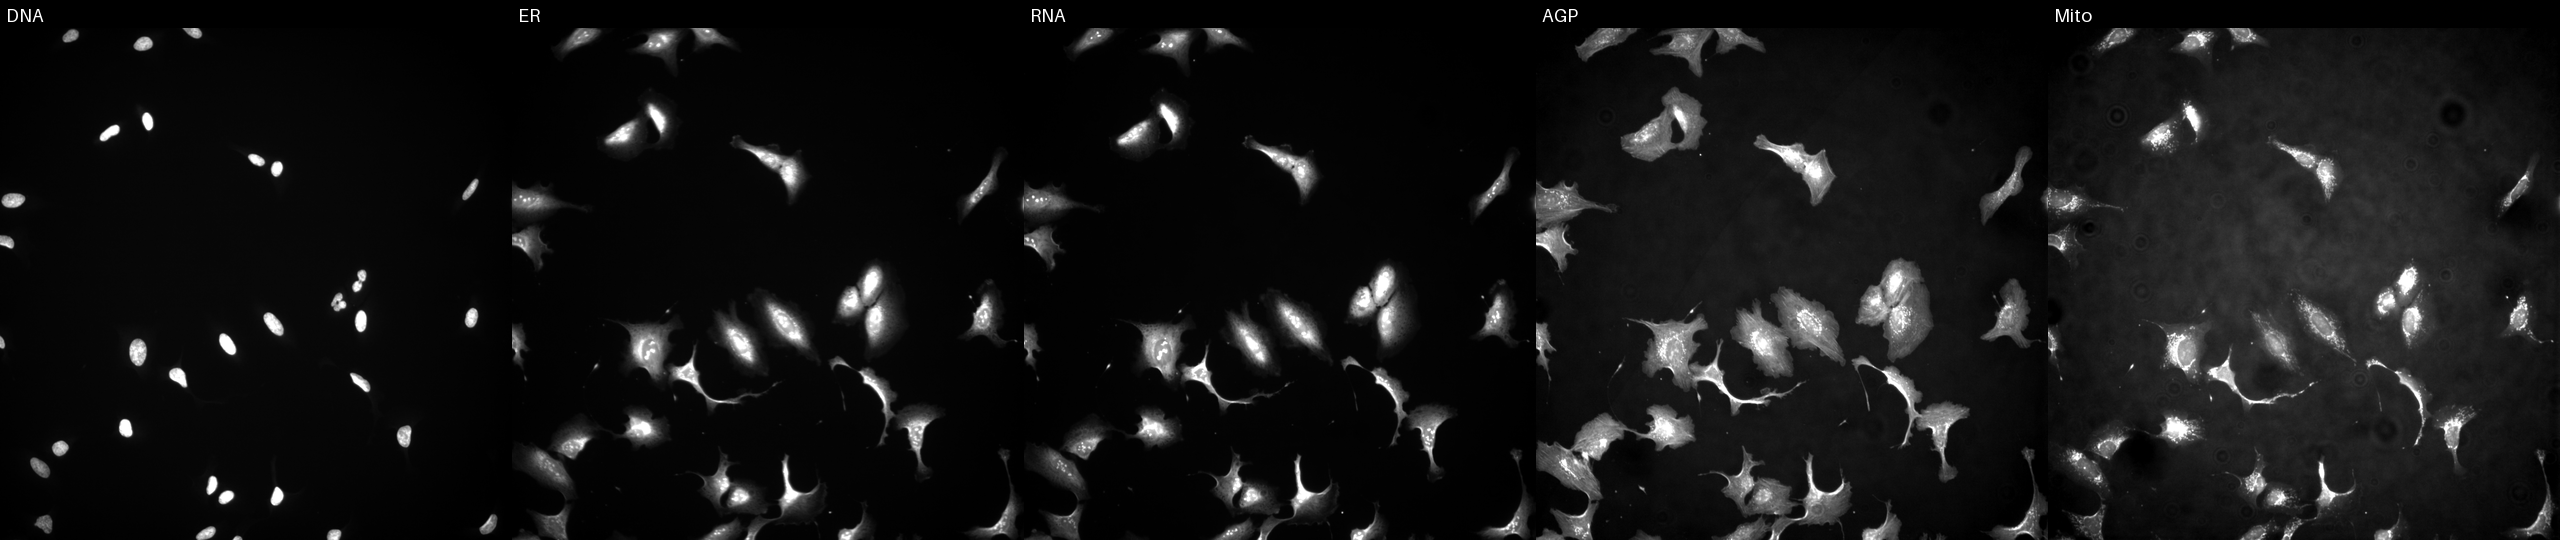
High-content fluorescence microscopy (Cell Painting). Cell line: U2OS. Perturbation: with SOCS5 overexpressed (ORF). From left to right: DNA, ER, RNA, AGP, and Mito. Source 4, plate BR00124784, well K06.